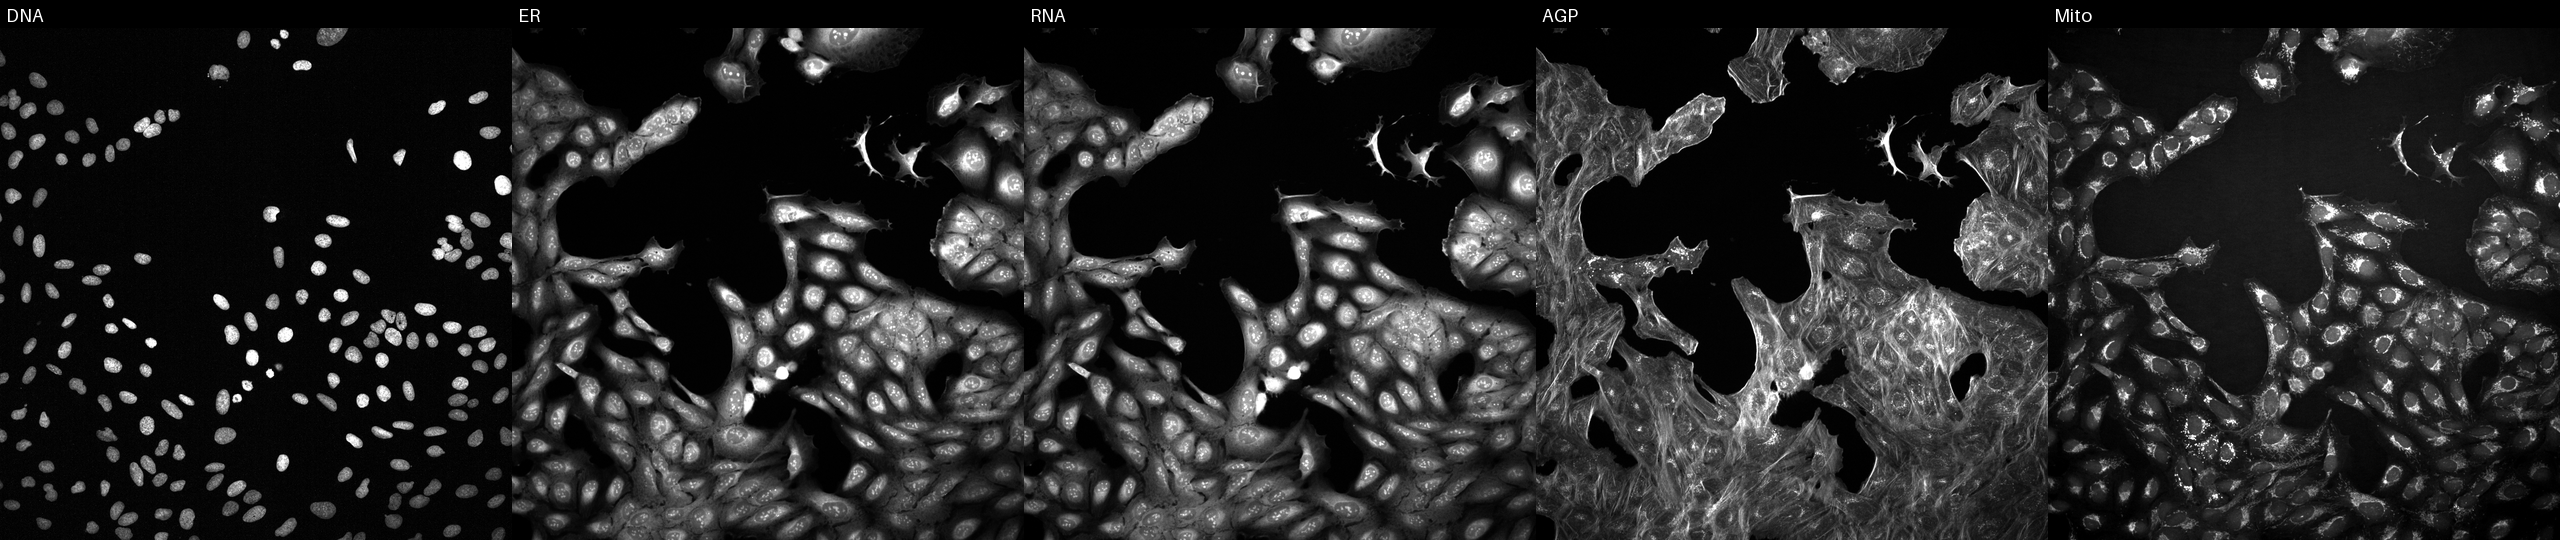
Five-channel Cell Painting image of U2OS cells with an unidentified perturbation (not annotated in JUMP metadata). The five panels, left to right, show DNA (nuclei); ER (endoplasmic reticulum); RNA (nucleoli and cytoplasmic RNA); AGP (actin cytoskeleton, Golgi, and plasma membrane); Mito (mitochondria).